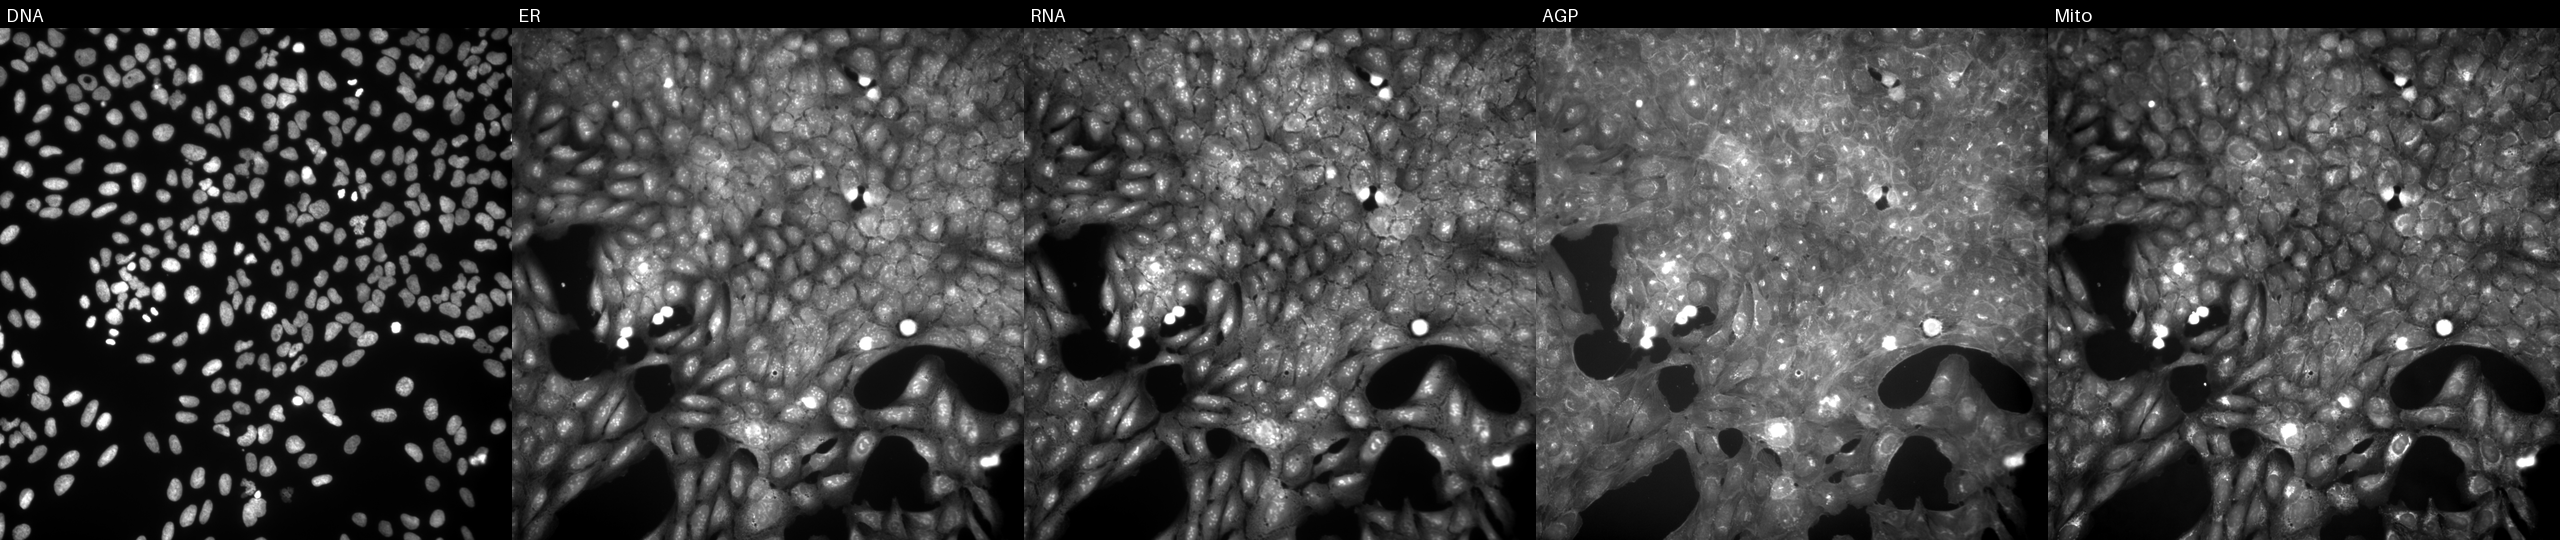
Channels (left→right): DNA, ER, RNA, AGP, and Mito. U2OS osteosarcoma cells perturbed with a small-molecule compound (InChIKey QYPFFULZBJETKB-UHFFFAOYSA-N) (JUMP id JCP2022_076730). Cell Painting assay, JUMP-CP dataset. Source 9, plate GR00003381, well Q37.